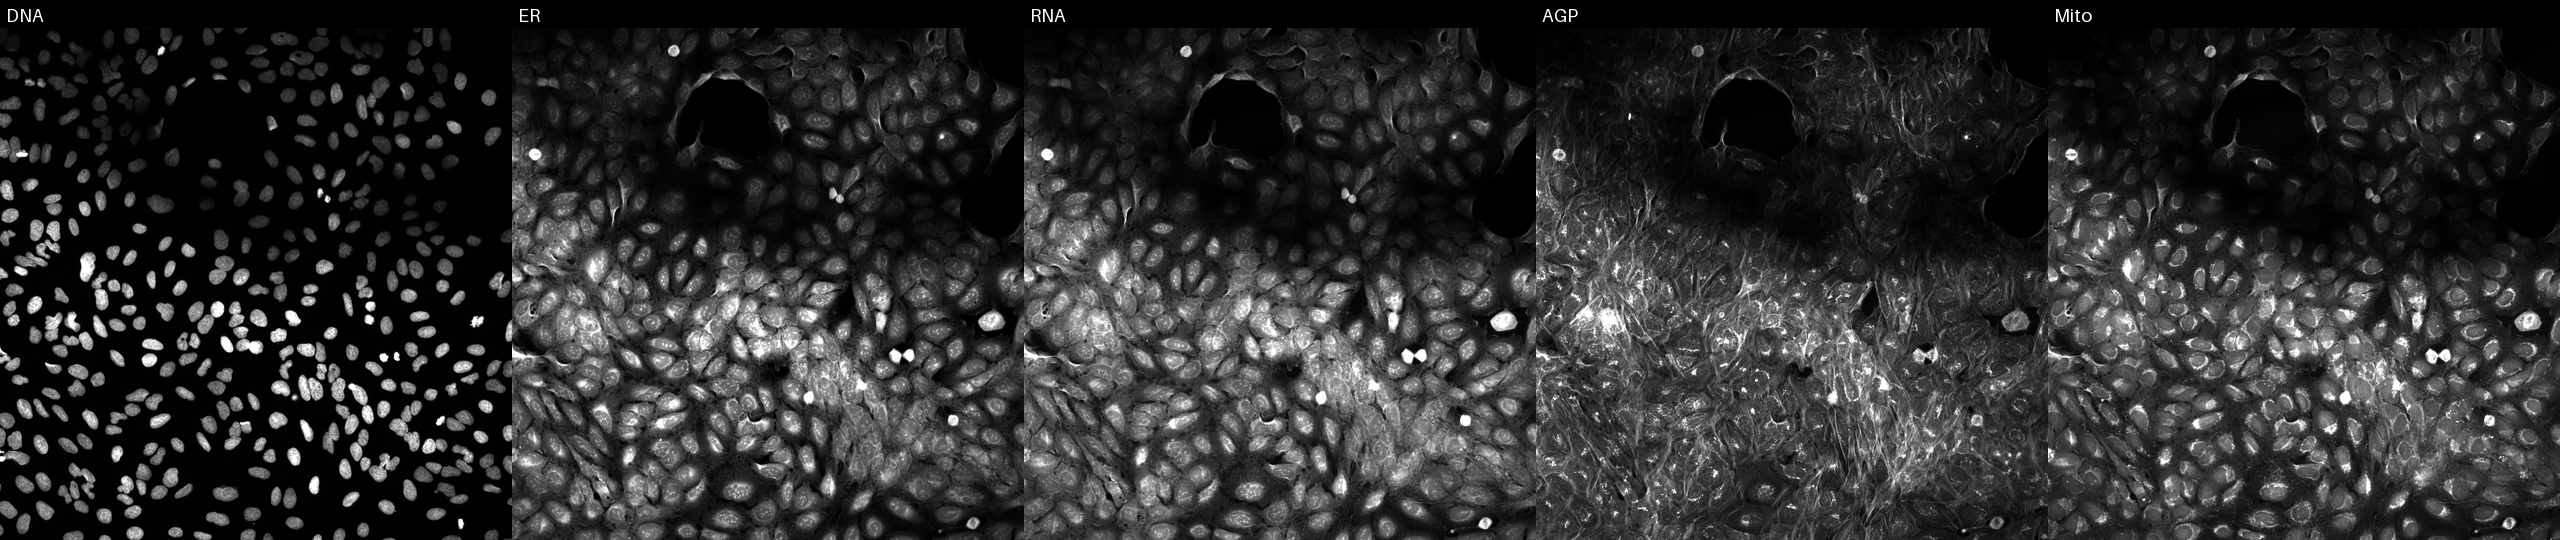
Five-channel Cell Painting image of U2OS cells exposed to DMSO alone as a negative control (JUMP id JCP2022_033924). From left to right: DNA (nuclei); ER (endoplasmic reticulum); RNA (nucleoli and cytoplasmic RNA); AGP (actin cytoskeleton, Golgi, and plasma membrane); Mito (mitochondria). Source 5, plate APTJUM106, well L23.